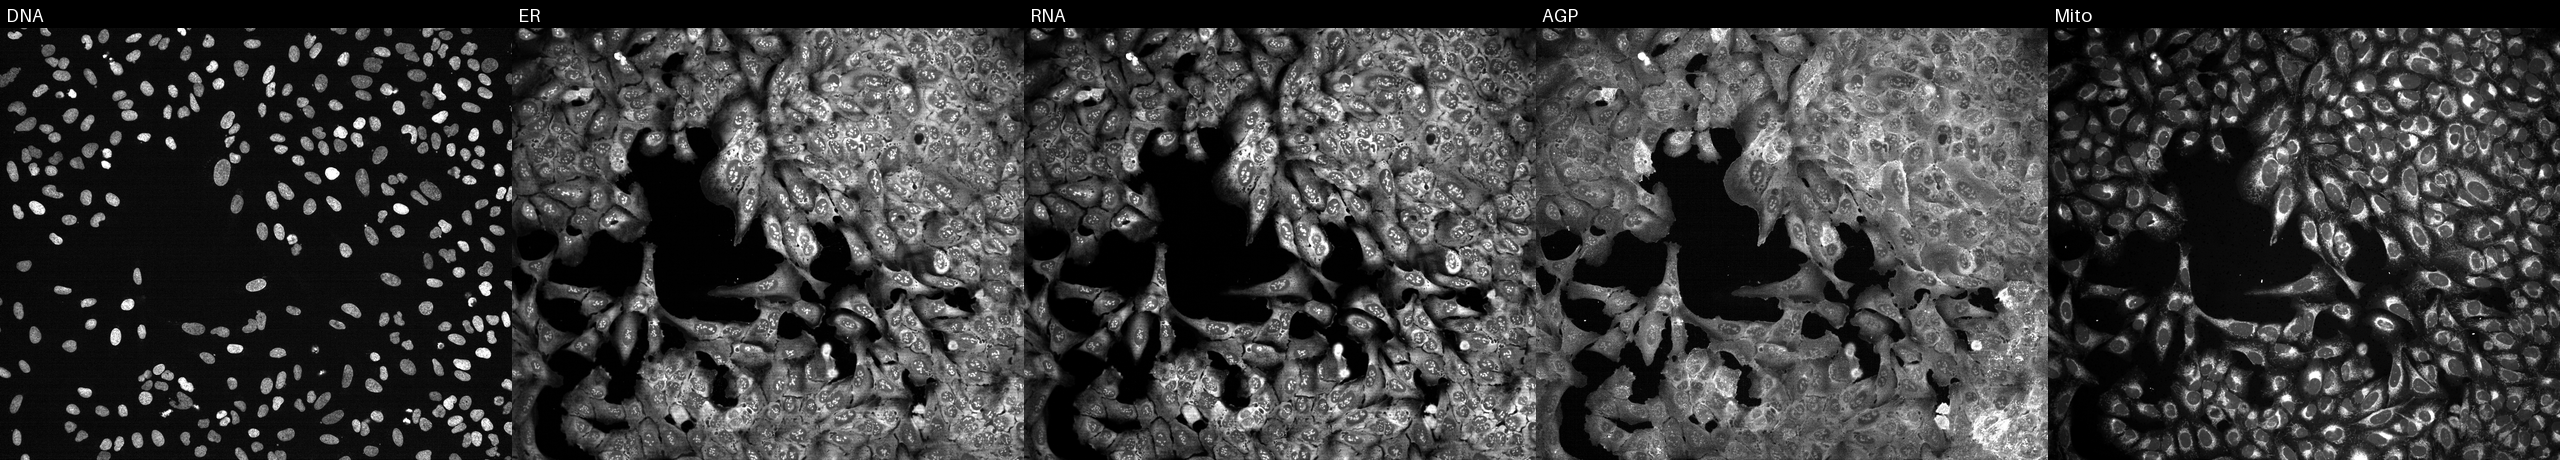
High-content fluorescence microscopy (Cell Painting). Cell line: U2OS. Perturbation: with ALDH6A1 knocked out by CRISPR (JUMP id JCP2022_800395). The five panels, left to right, show DNA, ER, RNA, AGP, and Mito. Source 13, plate CP-CC9-R3-02, well K08.